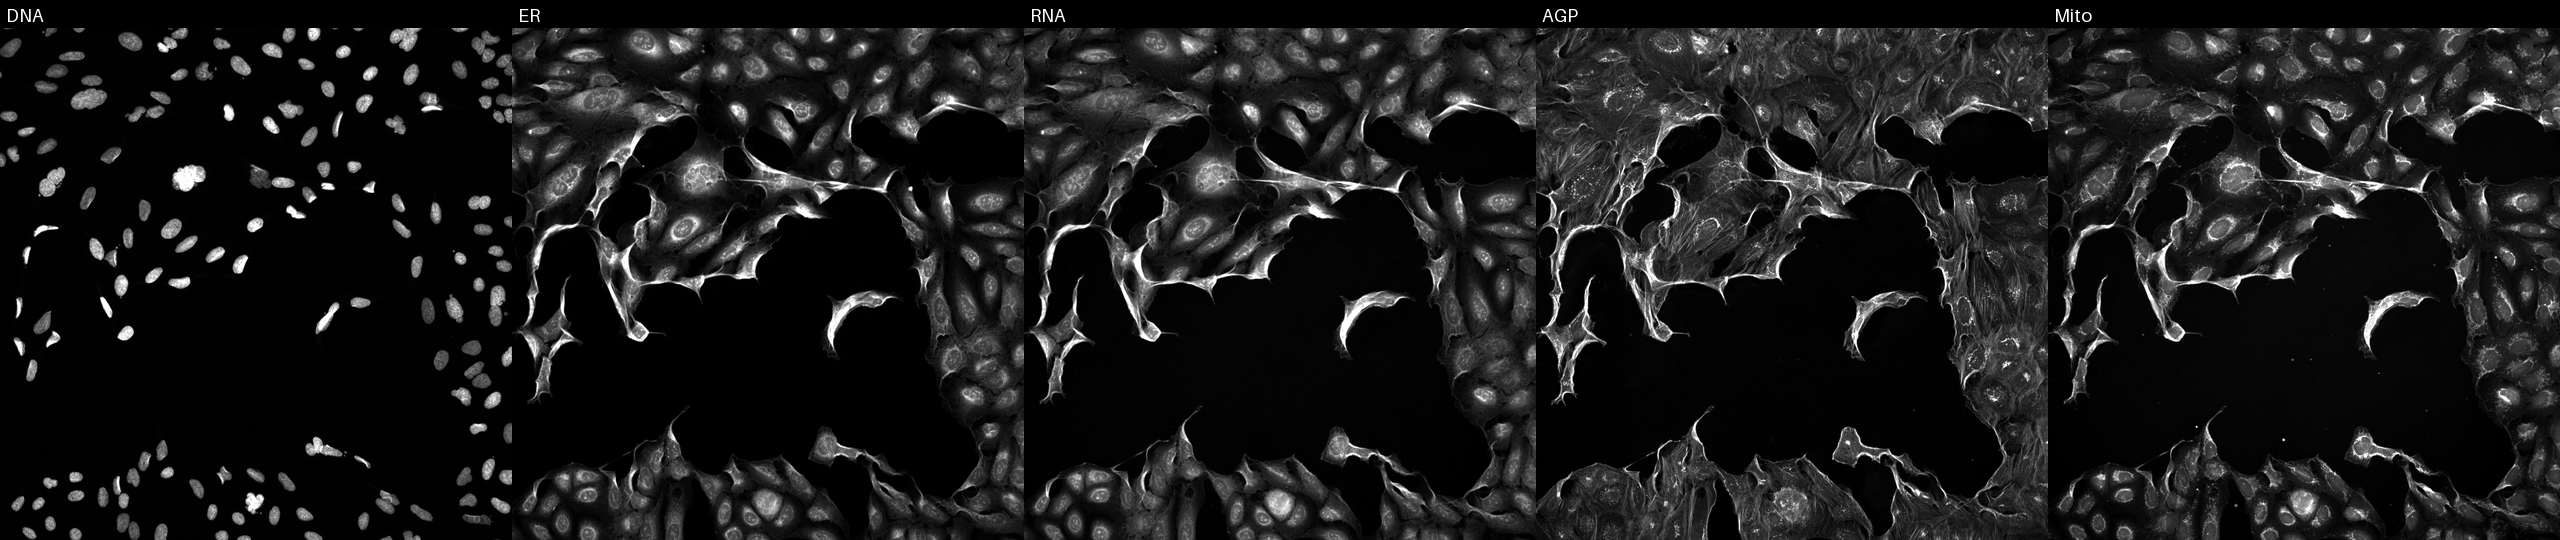
Channels (left→right): DNA, ER, RNA, AGP, and Mito. U2OS osteosarcoma cells exposed to a small-molecule compound (JUMP id JCP2022_046462). Cell Painting assay, JUMP-CP dataset. Source 5, plate ACPJUM032, well J07.